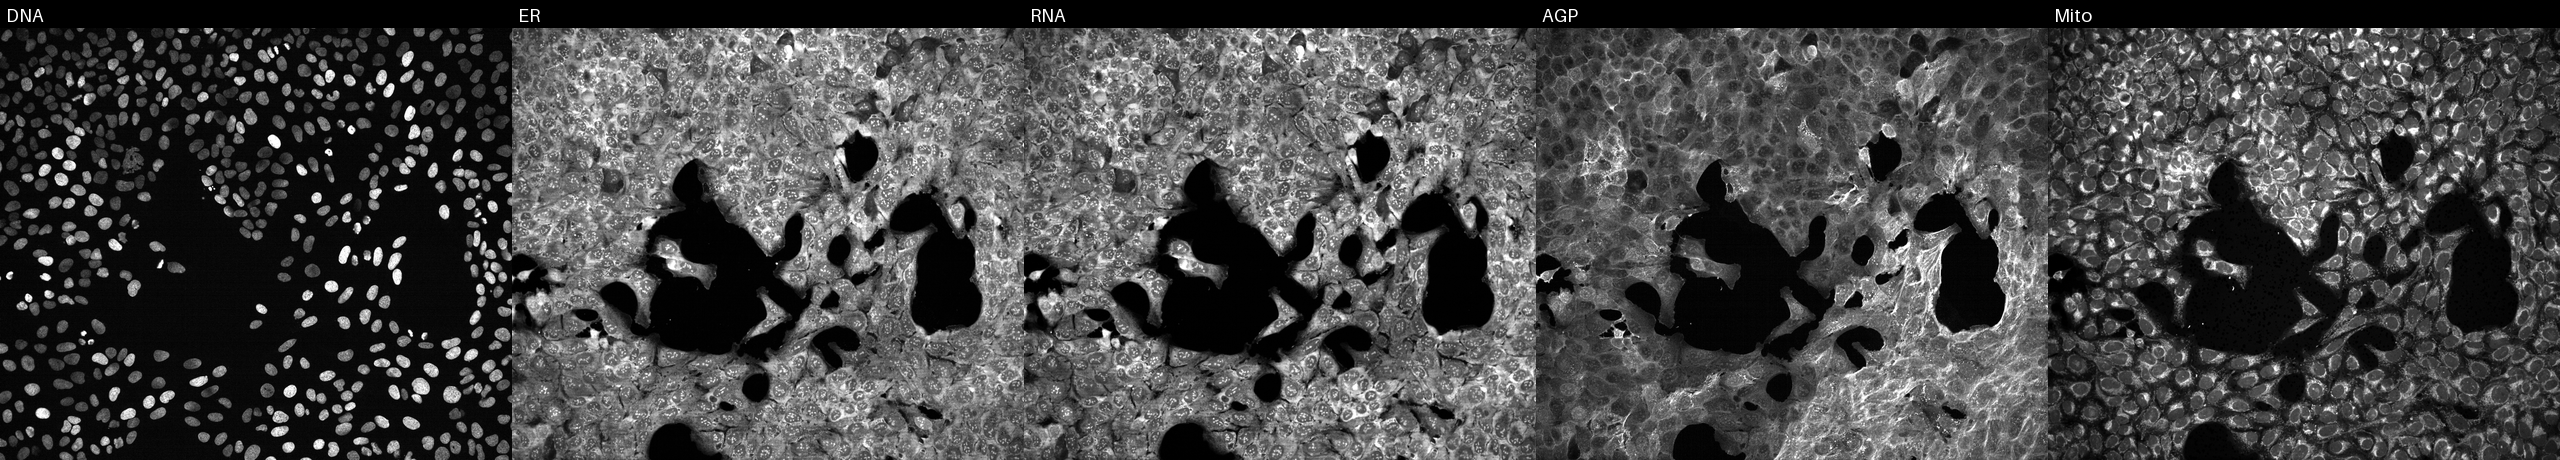
The five panels, left to right, show Hoechst 33342, concanavalin A, SYTO 14, phalloidin and WGA, MitoTracker. U2OS osteosarcoma cells exposed to the positive-control compound LY2109761. Cell Painting assay, JUMP-CP dataset. Source 13, plate CP-CC9-R2-01, well D24.